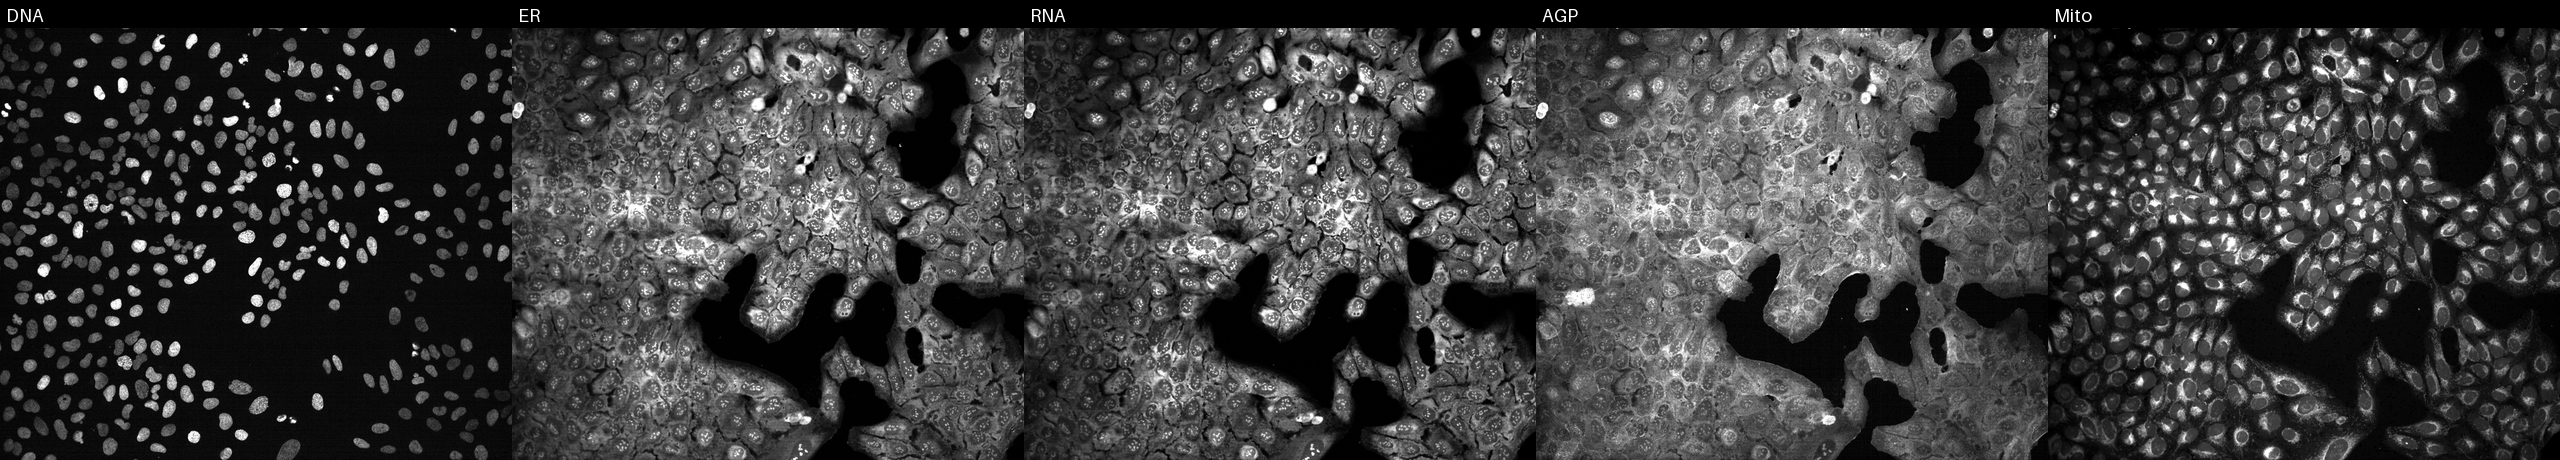
U2OS cells, Cell Painting assay, following CRISPR knockout of NNMT. The five panels, left to right, show DNA (nuclei); ER (endoplasmic reticulum); RNA (nucleoli and cytoplasmic RNA); AGP (actin cytoskeleton, Golgi, and plasma membrane); Mito (mitochondria). Each panel is percentile-stretched 16-bit fluorescence.